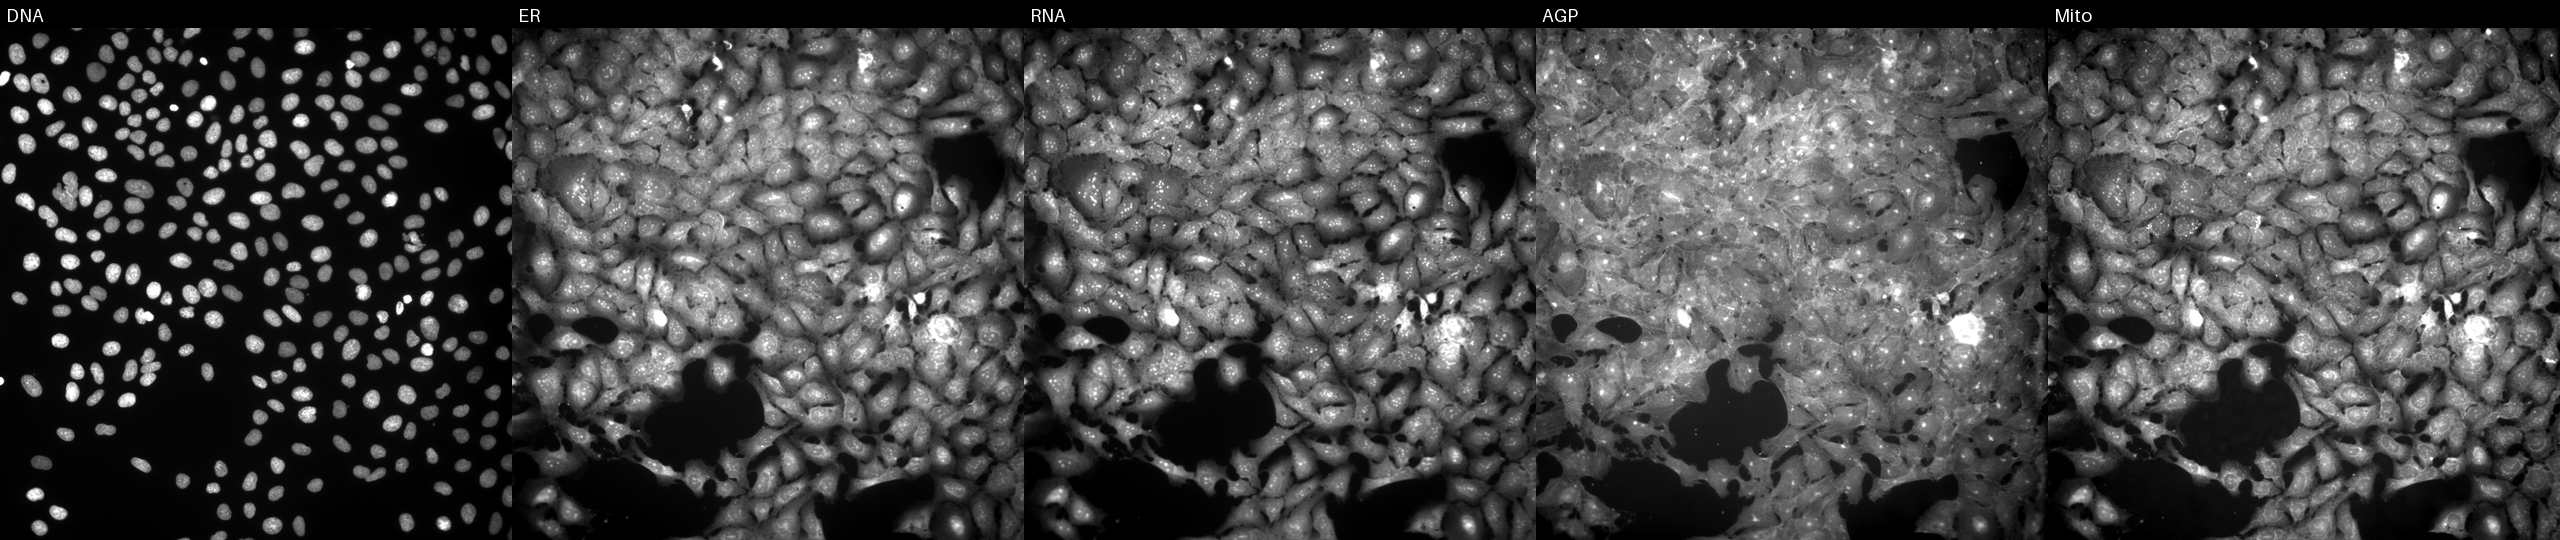
High-content fluorescence microscopy (Cell Painting). Cell line: U2OS. Perturbation: treated with FK-866 (positive-control compound) (JUMP id JCP2022_046054). Channels (left→right): DNA, ER, RNA, AGP, and Mito.